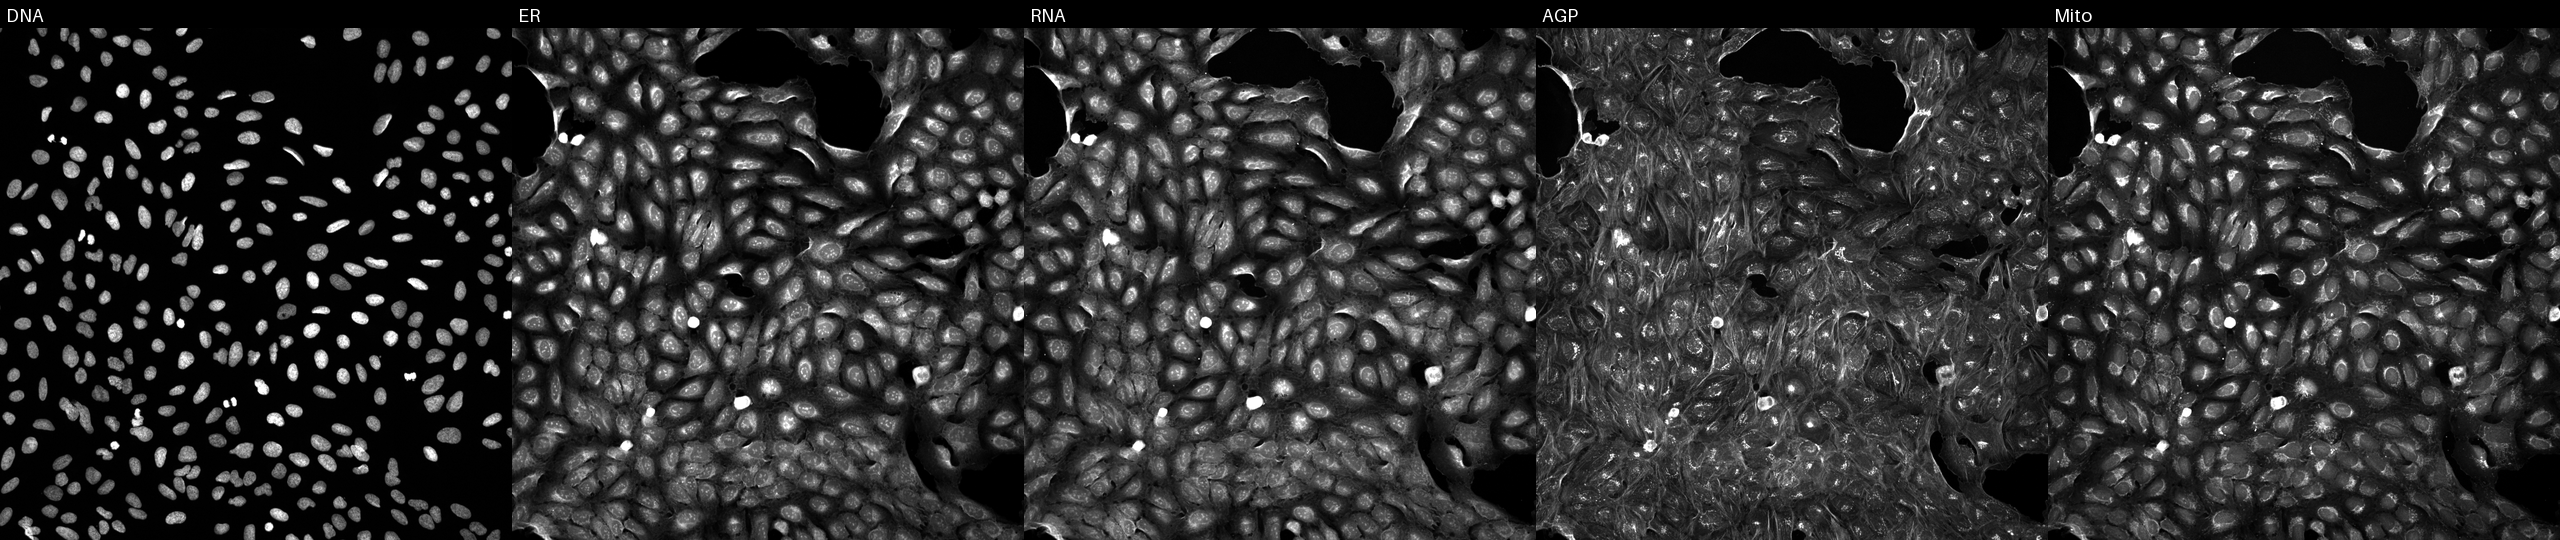
Five-channel Cell Painting image of U2OS cells treated with a small-molecule compound (InChIKey MURYKPZJGBVWOJ-UHFFFAOYSA-N) (JUMP id JCP2022_056651). The five panels, left to right, show DNA, ER, RNA, AGP, and Mito. Source 5, plate APTJUM105, well H14.